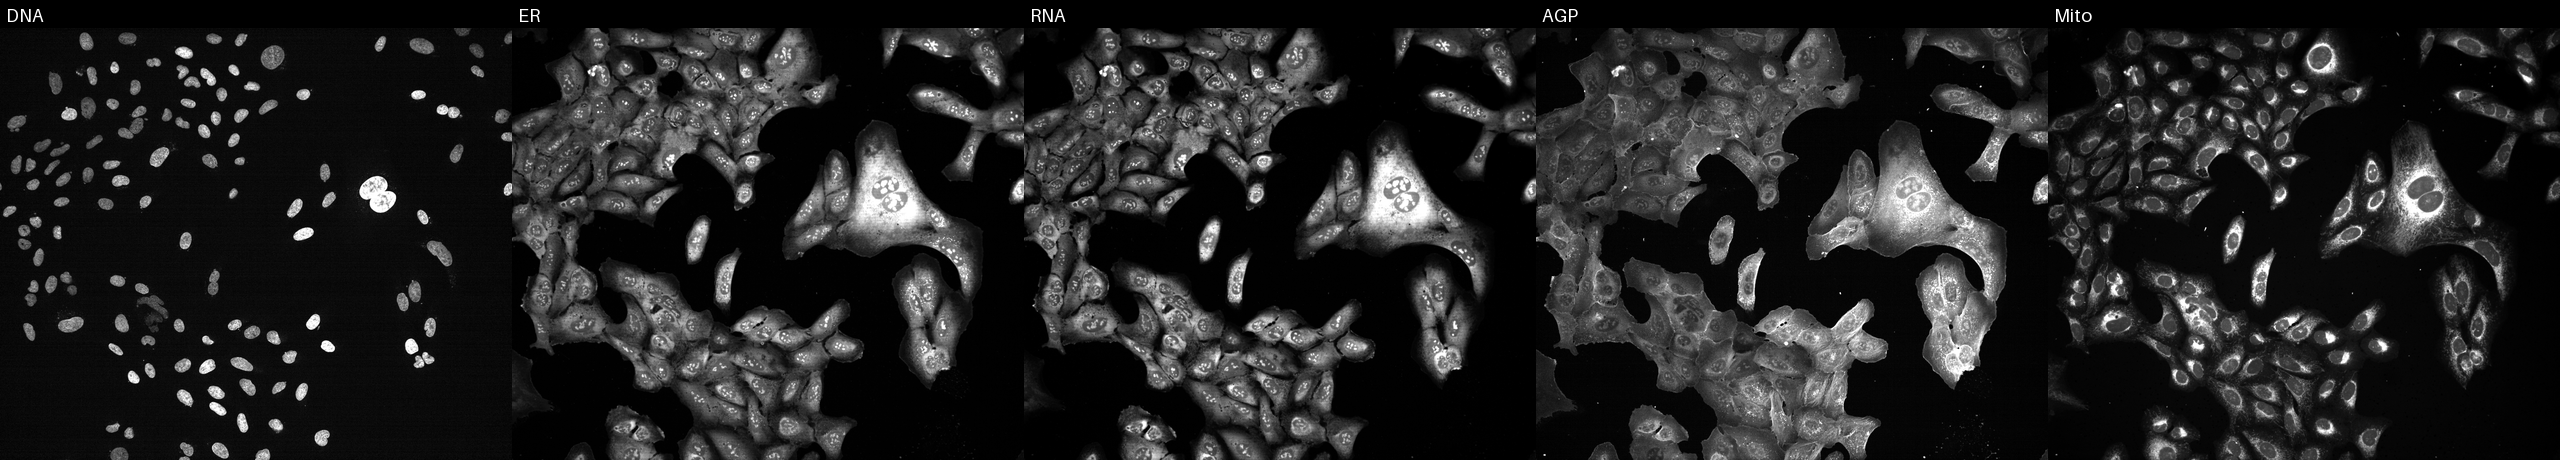
This image strip shows the five Cell Painting channels for a single field of U2OS cells following CRISPR knockout of CASP5 (JUMP id JCP2022_801066). The five panels, left to right, show Hoechst 33342, concanavalin A, SYTO 14, phalloidin and WGA, MitoTracker.